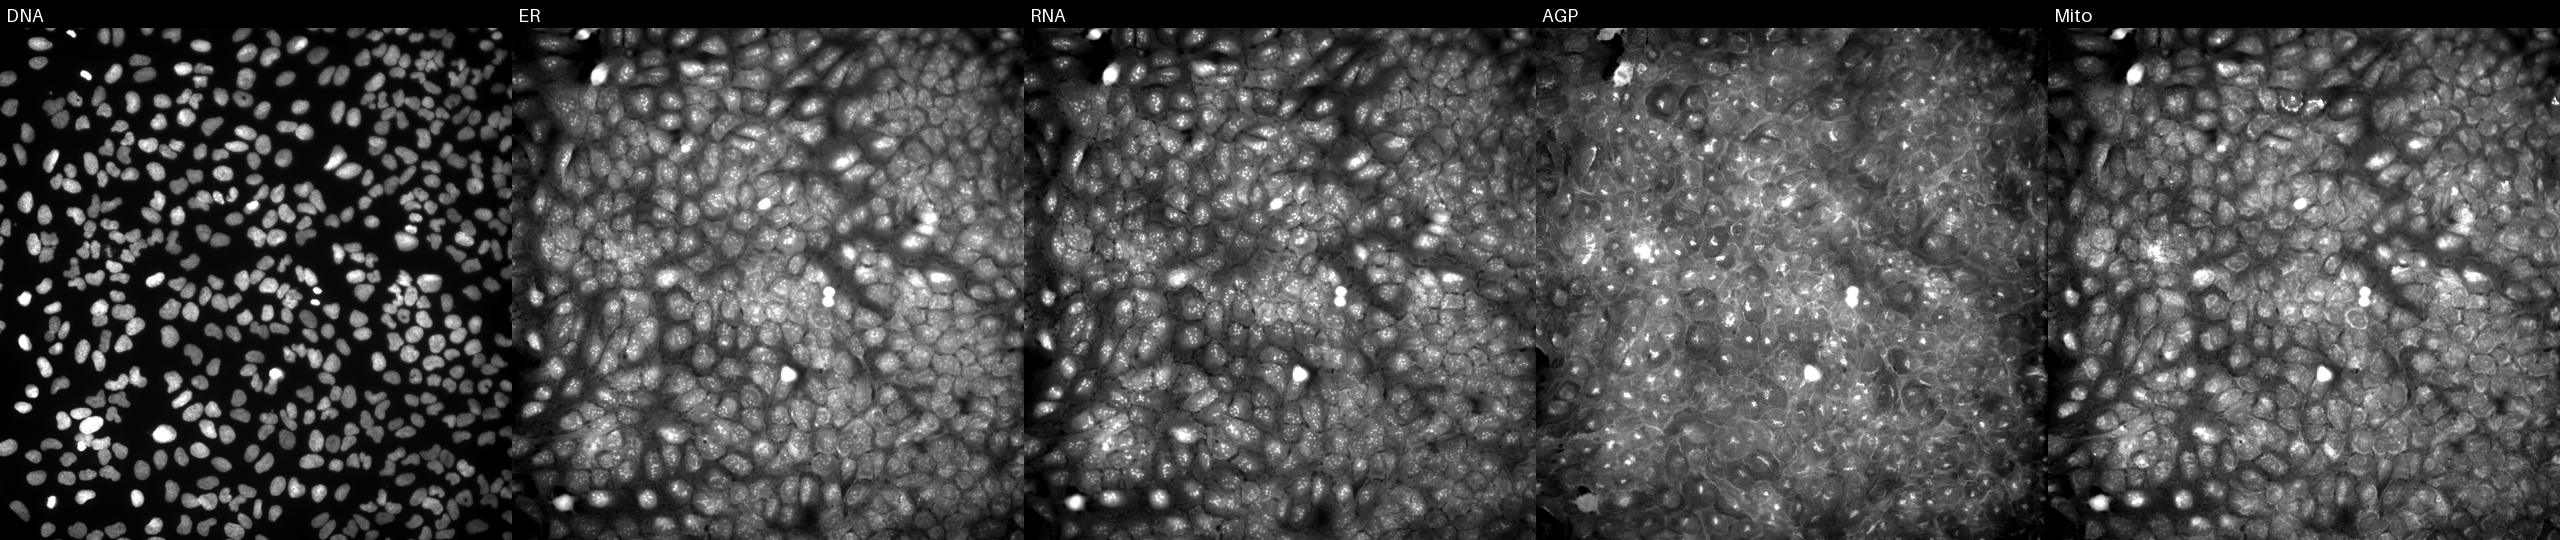
High-content fluorescence microscopy (Cell Painting). Cell line: U2OS. Perturbation: treated with a small-molecule compound (InChIKey OUAGODYEPUUEMV-UHFFFAOYSA-N). From left to right: DNA (nuclei); ER (endoplasmic reticulum); RNA (nucleoli and cytoplasmic RNA); AGP (actin cytoskeleton, Golgi, and plasma membrane); Mito (mitochondria).